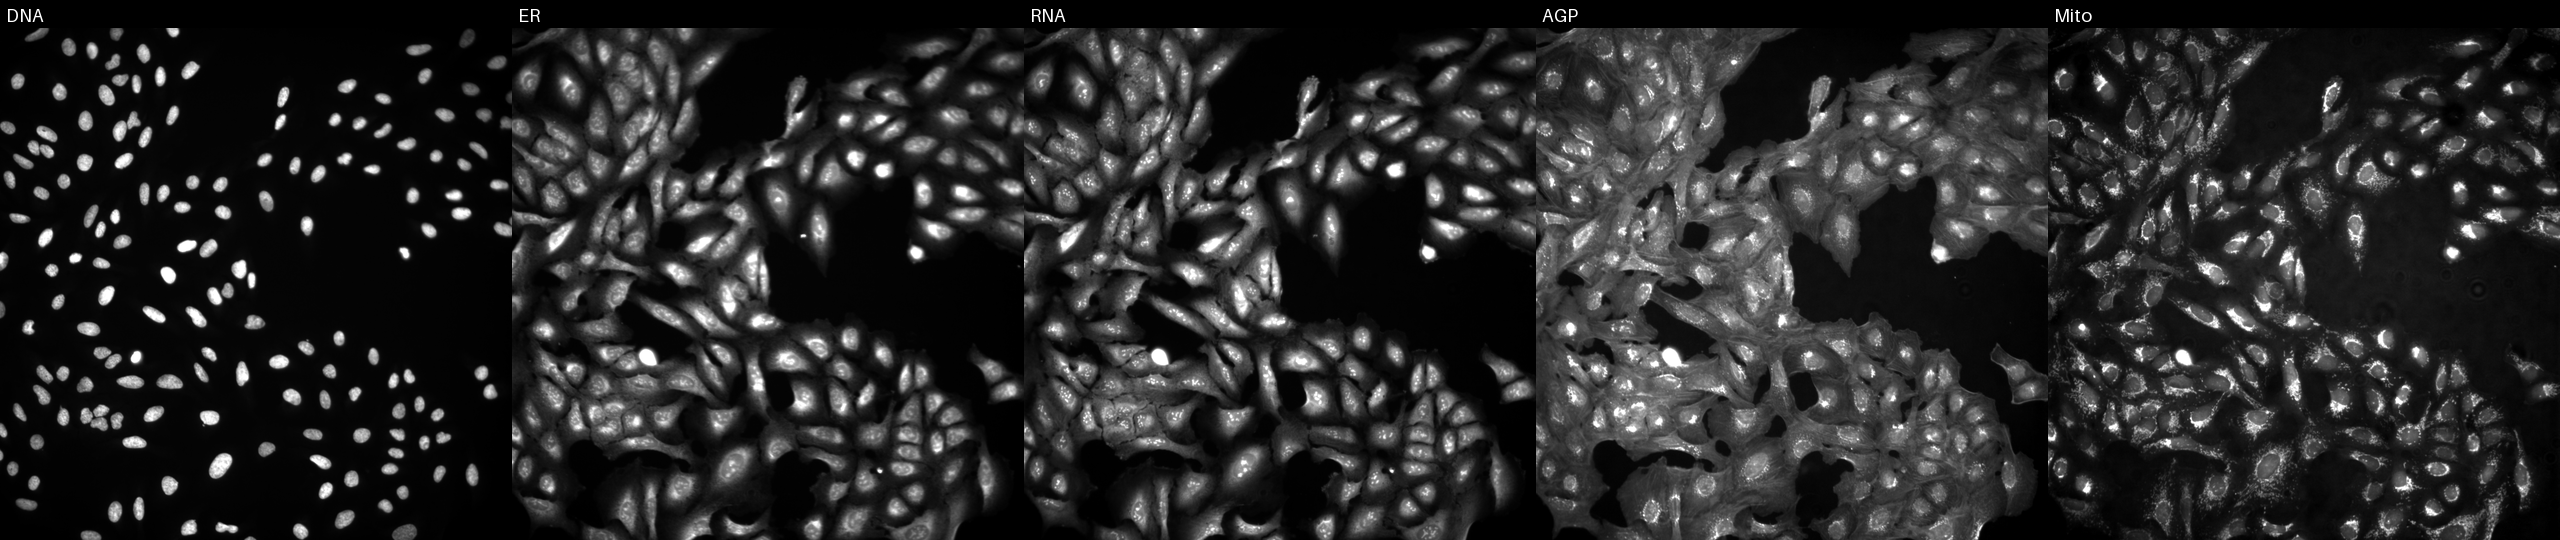
JUMP Cell Painting — ORF plate. U2OS cells in an empty control well (no perturbation). The five panels, left to right, show DNA (nuclei); ER (endoplasmic reticulum); RNA (nucleoli and cytoplasmic RNA); AGP (actin cytoskeleton, Golgi, and plasma membrane); Mito (mitochondria). Source 4, plate BR00124793, well B17.